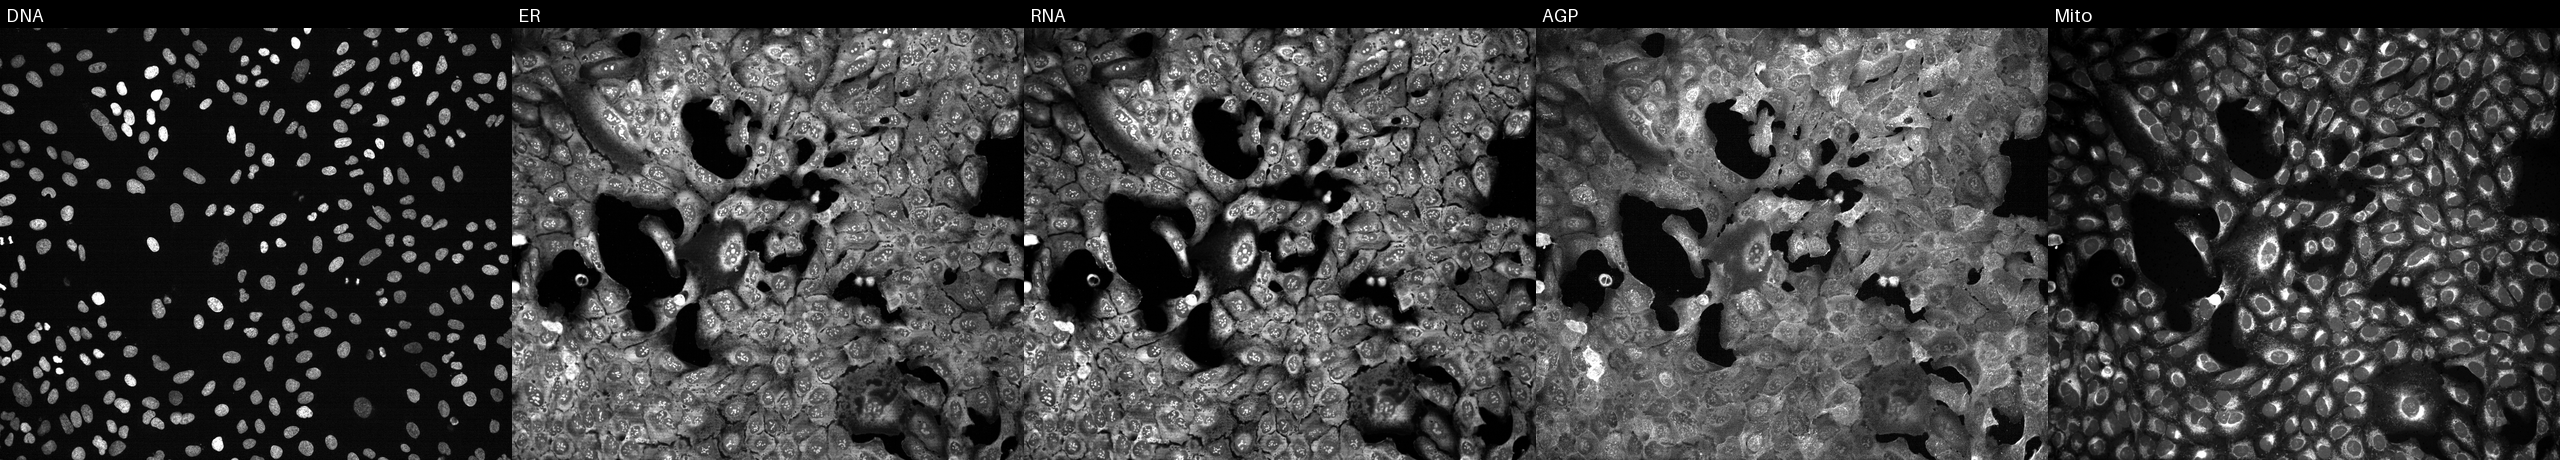
Five-channel Cell Painting image of U2OS cells with HSD17B8 knocked out by CRISPR (JUMP id JCP2022_803250). From left to right: Hoechst 33342, concanavalin A, SYTO 14, phalloidin and WGA, MitoTracker. Source 13, plate CP-CC9-R2-02, well J20.